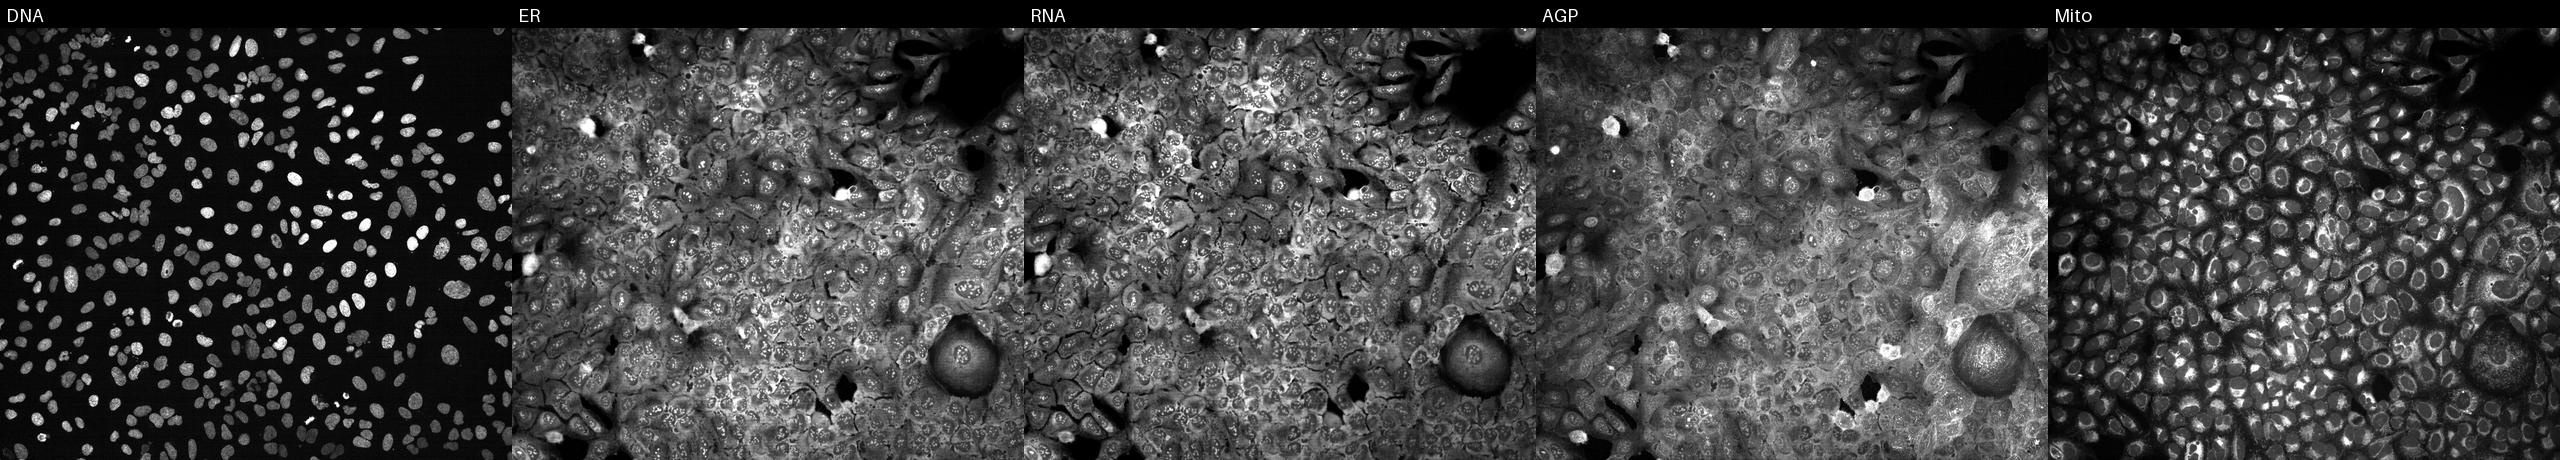
Five-channel Cell Painting image of U2OS cells following CRISPR knockout of TGM4. Panels show, left to right, DNA, ER, RNA, AGP, and Mito.